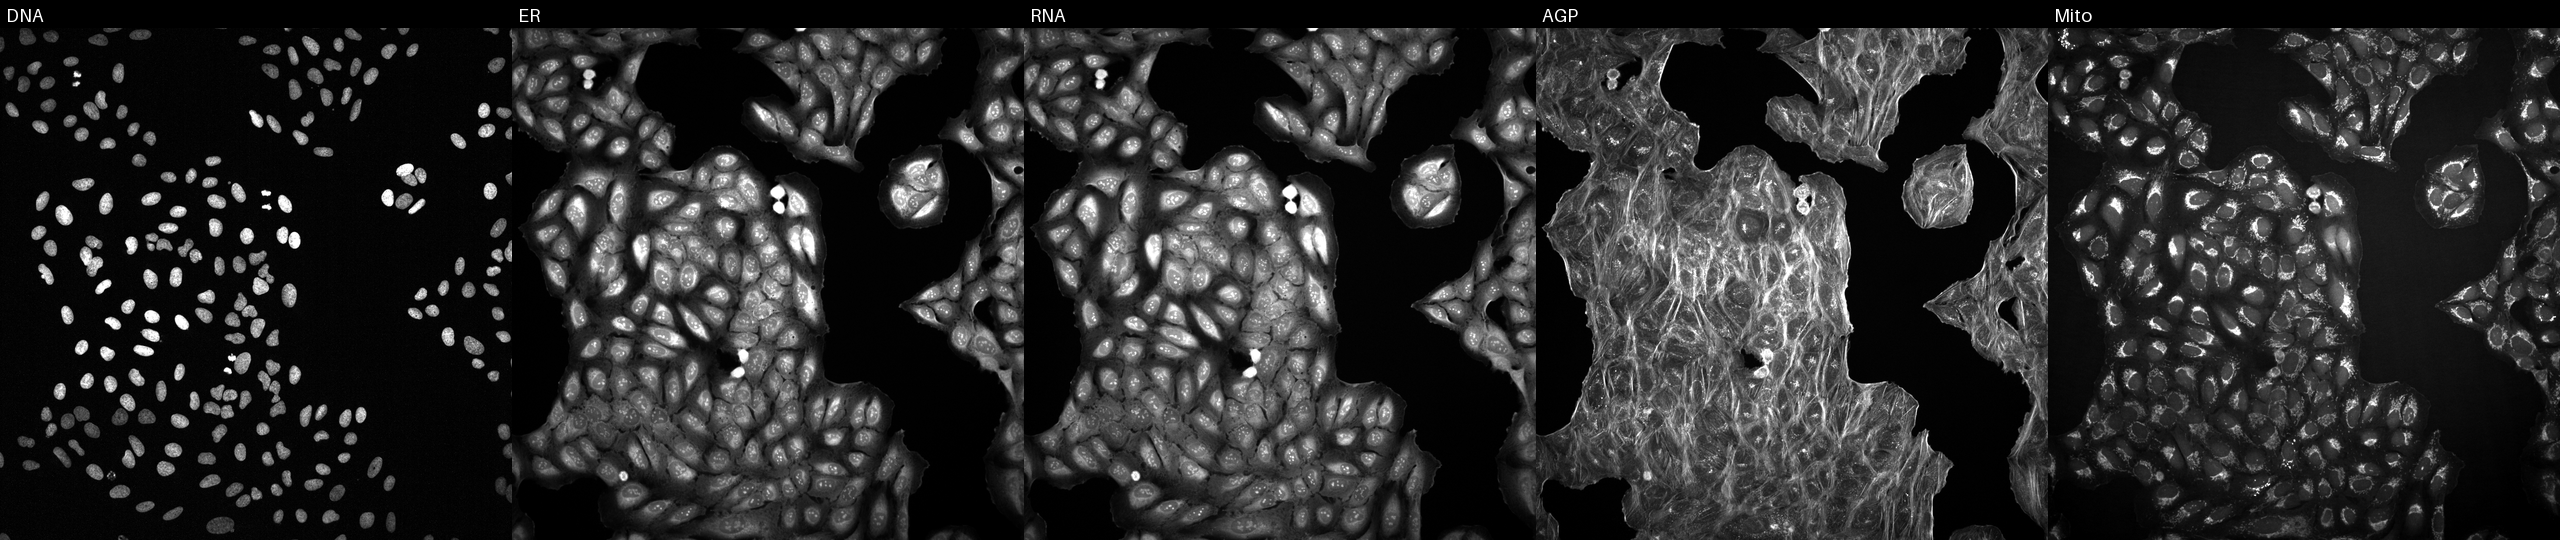
Five-channel Cell Painting image of U2OS cells treated with a small-molecule compound (InChIKey RSSBGBNRIADQQV-UHFFFAOYSA-N). Panels show, left to right, DNA (nuclei); ER (endoplasmic reticulum); RNA (nucleoli and cytoplasmic RNA); AGP (actin cytoskeleton, Golgi, and plasma membrane); Mito (mitochondria).